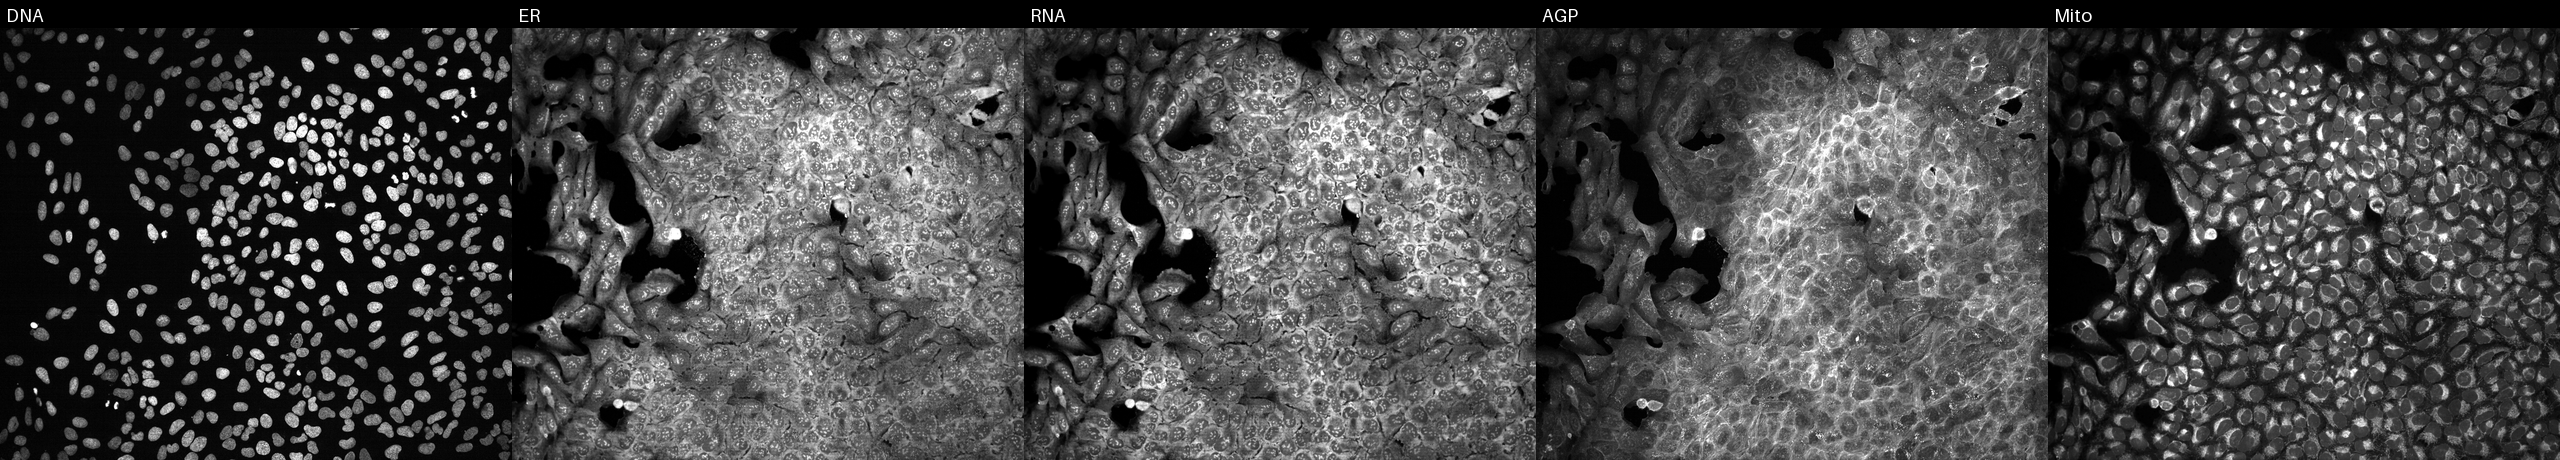
Five-channel Cell Painting image of U2OS cells with a non-targeting CRISPR guide (negative control) (JUMP id JCP2022_800002). Panels show, left to right, DNA (nuclei); ER (endoplasmic reticulum); RNA (nucleoli and cytoplasmic RNA); AGP (actin cytoskeleton, Golgi, and plasma membrane); Mito (mitochondria).